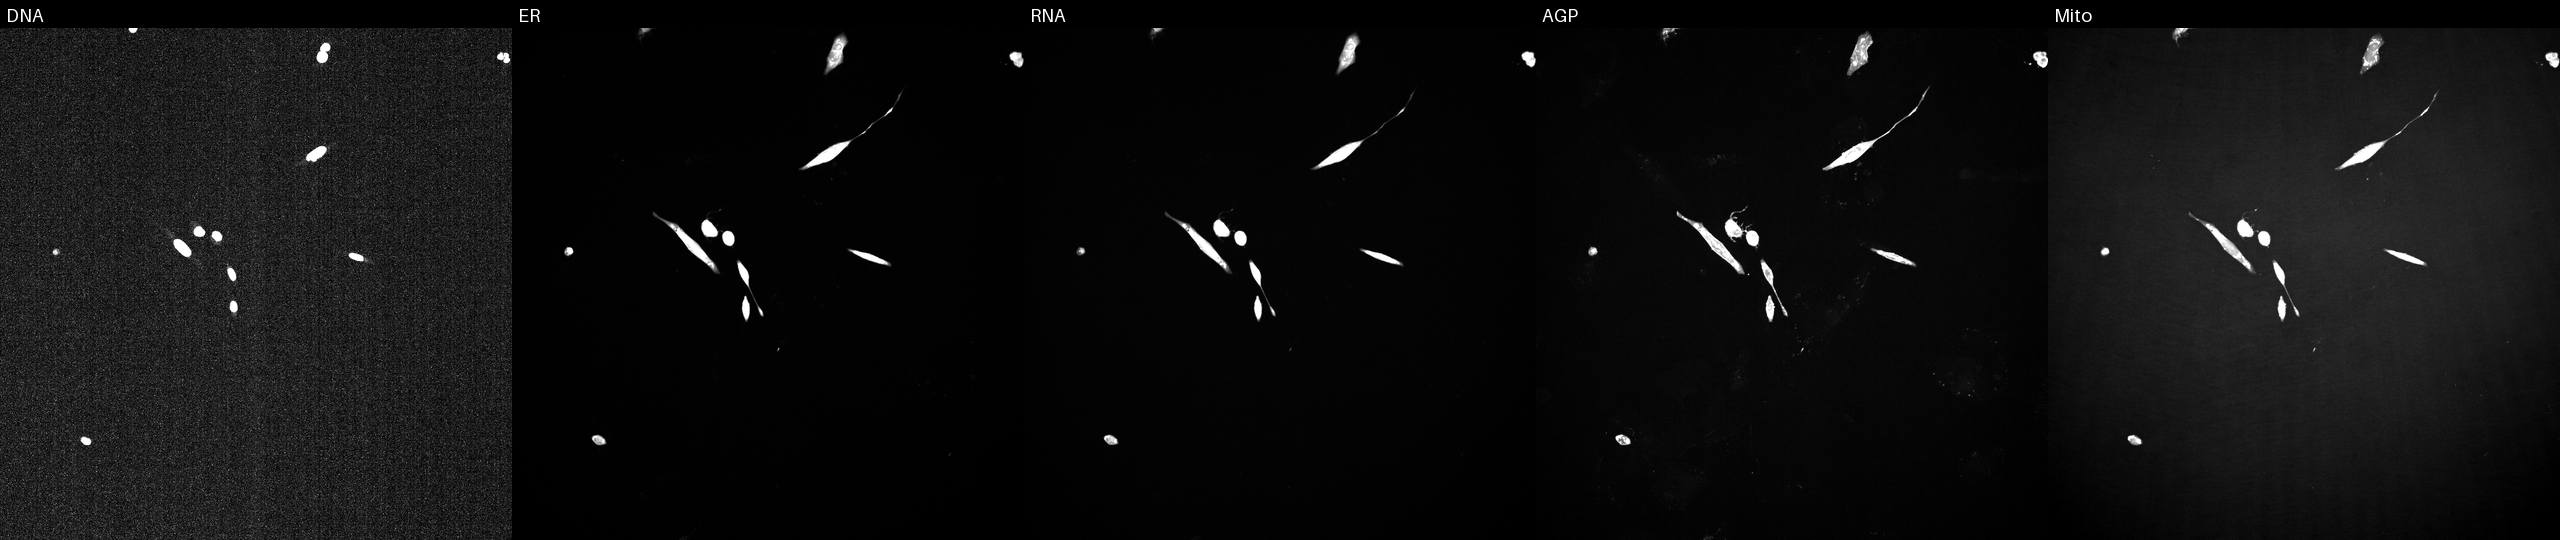
U2OS cells, Cell Painting assay, perturbed with a small-molecule compound (InChIKey DPJNKUOXBZSZAI-UHFFFAOYSA-N). From left to right: DNA (nuclei); ER (endoplasmic reticulum); RNA (nucleoli and cytoplasmic RNA); AGP (actin cytoskeleton, Golgi, and plasma membrane); Mito (mitochondria). Each panel is percentile-stretched 16-bit fluorescence.